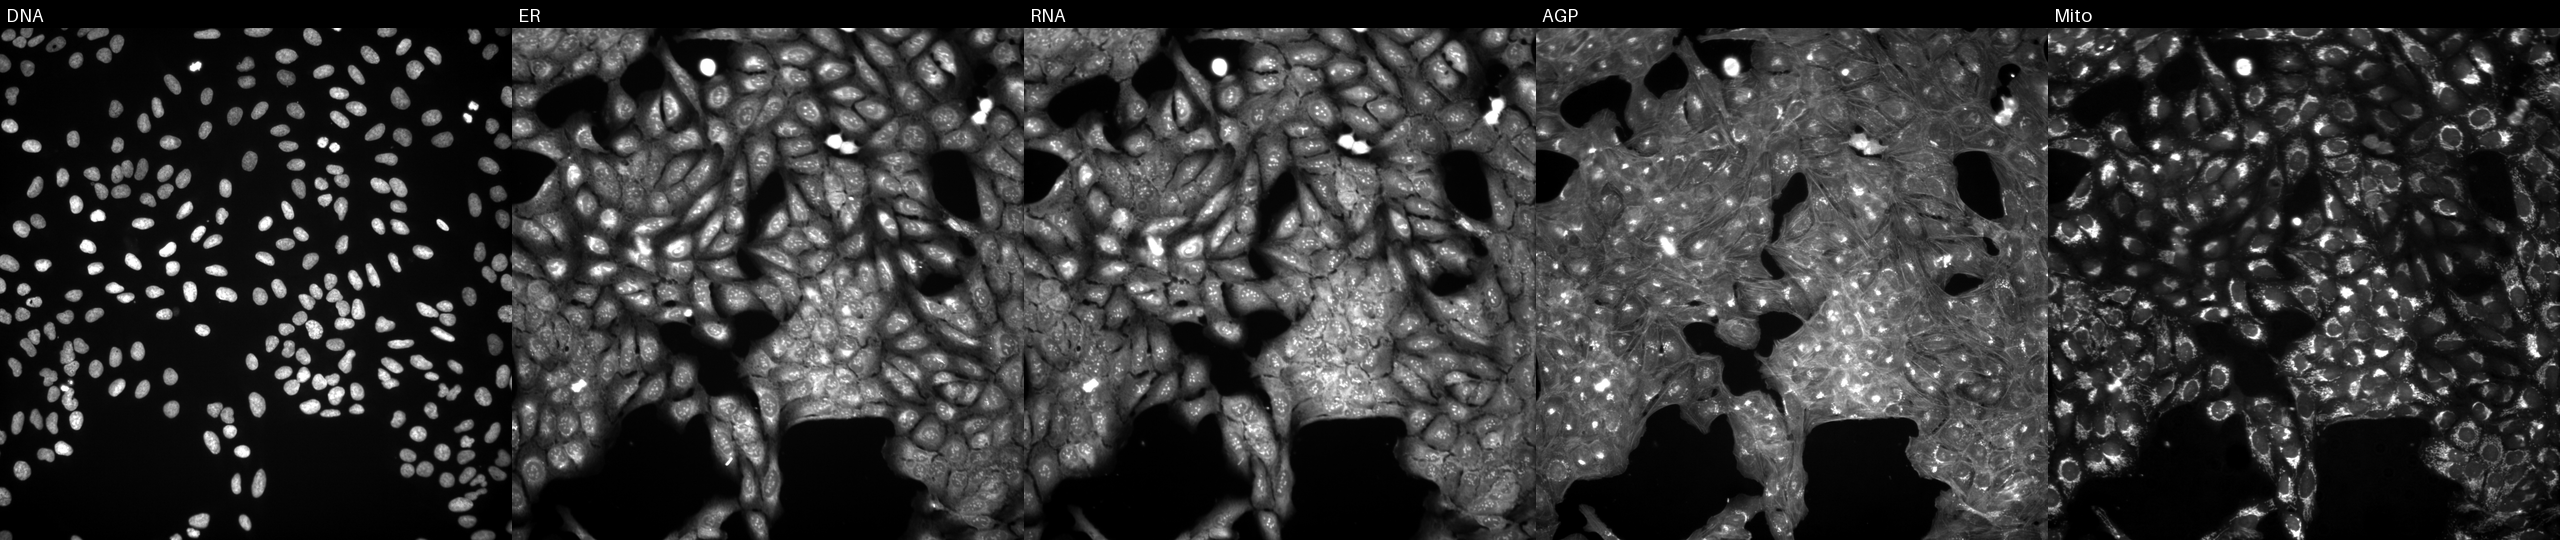
Panels show, left to right, DNA, ER, RNA, AGP, and Mito. U2OS osteosarcoma cells exposed to a small-molecule compound (JUMP id JCP2022_056401). Cell Painting assay, JUMP-CP dataset. Source 3, plate JCPQC052, well F10.